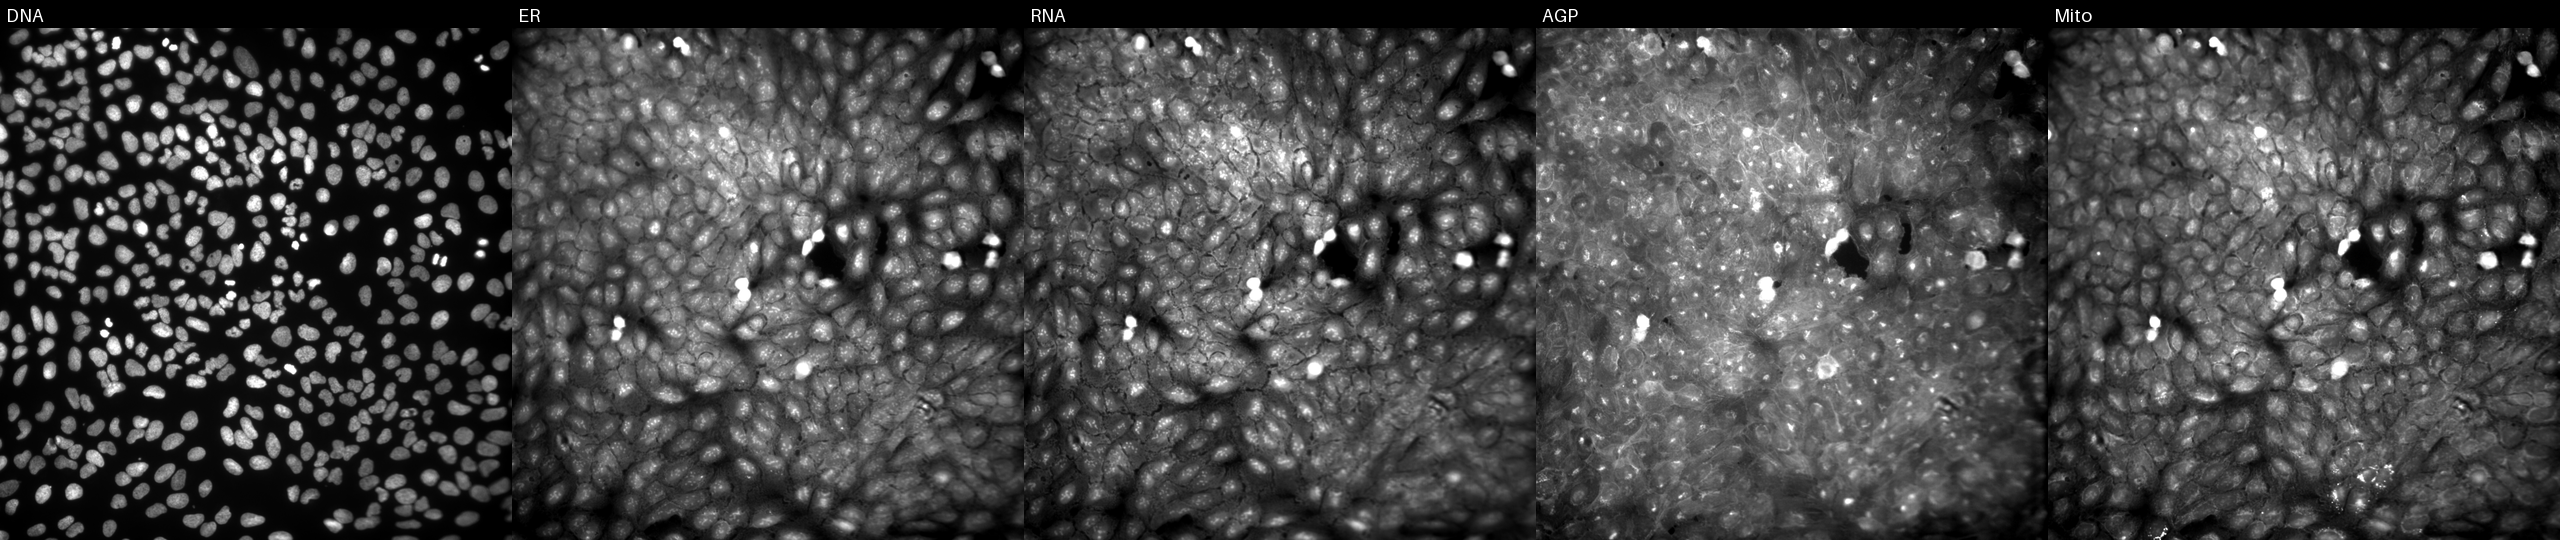
U2OS cells, Cell Painting assay, treated with a small-molecule compound (InChIKey XWHQTQYOMADXSL-UHFFFAOYSA-N) (JUMP id JCP2022_106463). The five panels, left to right, show DNA (nuclei); ER (endoplasmic reticulum); RNA (nucleoli and cytoplasmic RNA); AGP (actin cytoskeleton, Golgi, and plasma membrane); Mito (mitochondria). Each panel is percentile-stretched 16-bit fluorescence.